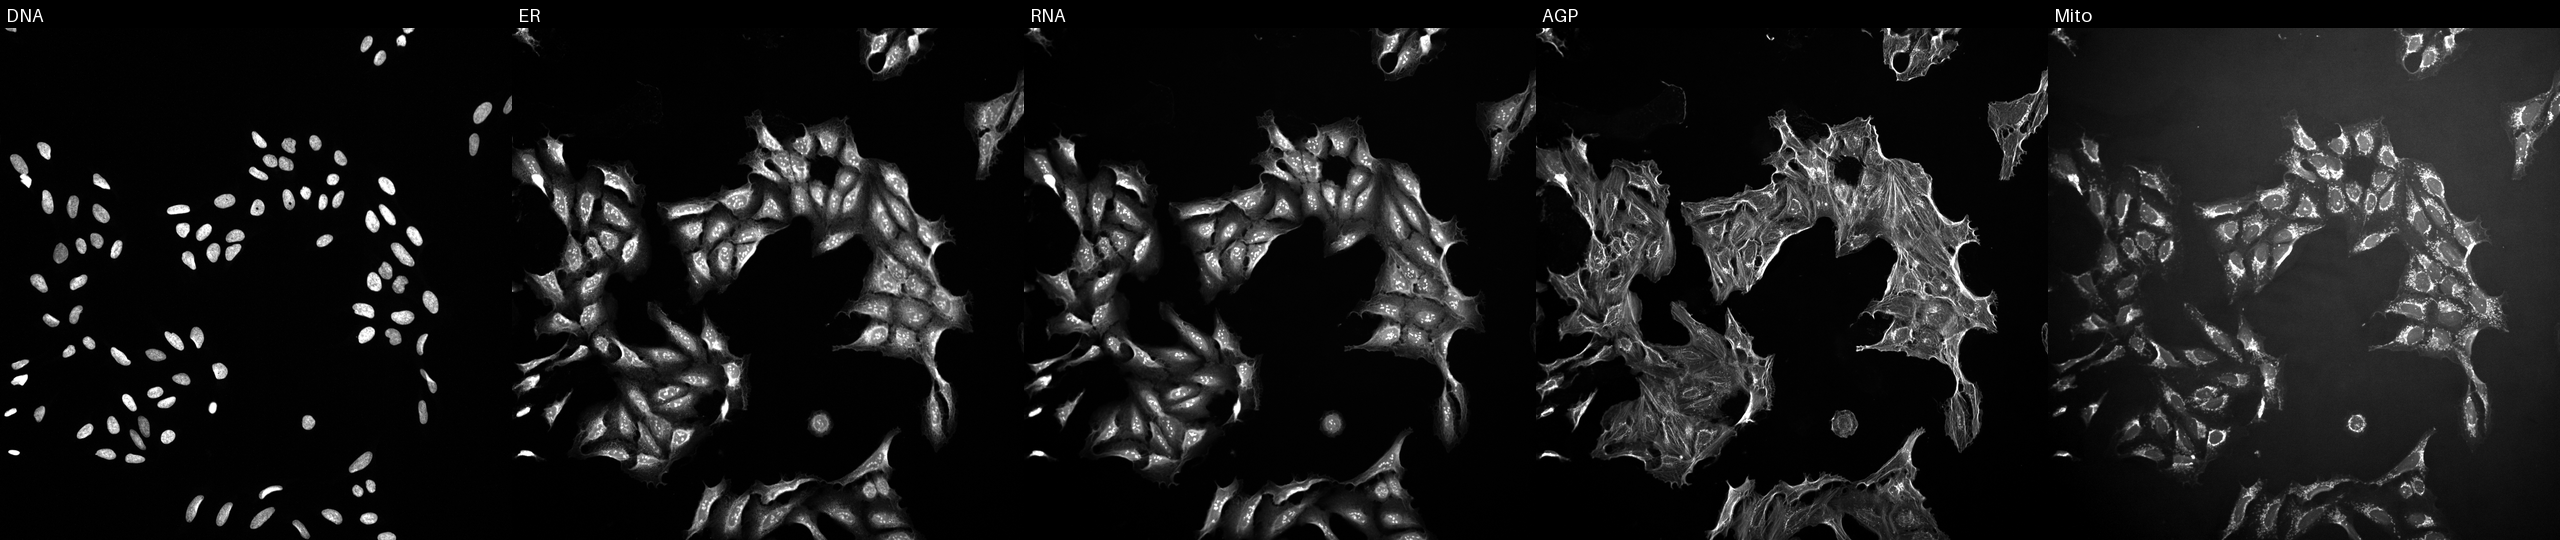
U2OS cells, Cell Painting assay, treated with a small-molecule compound (InChIKey XDJCLCLBSGGNKS-UHFFFAOYSA-N). Channels (left→right): DNA (nuclei); ER (endoplasmic reticulum); RNA (nucleoli and cytoplasmic RNA); AGP (actin cytoskeleton, Golgi, and plasma membrane); Mito (mitochondria). Each panel is percentile-stretched 16-bit fluorescence. Source 10, plate Dest210726-160150, well H13.